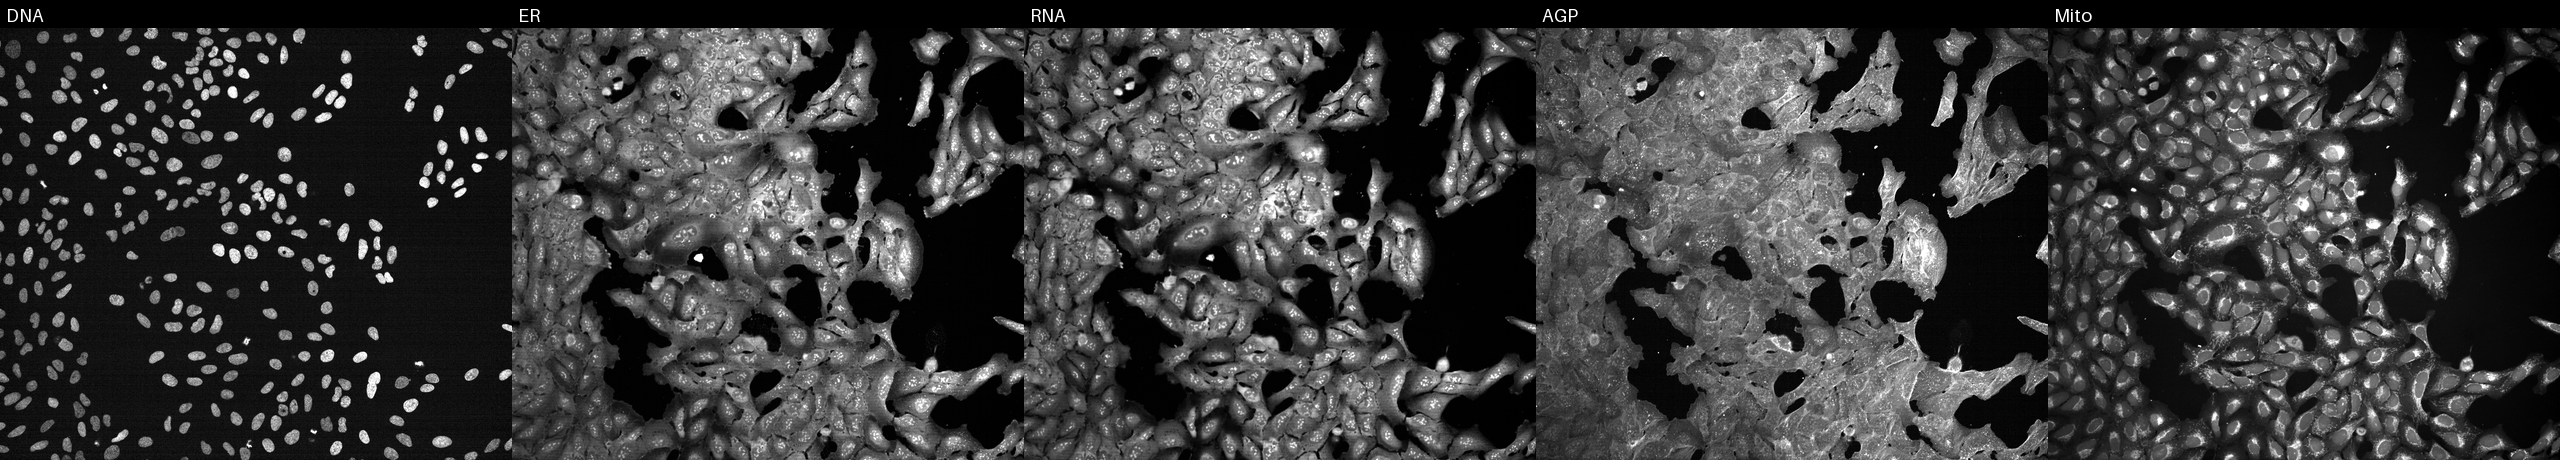
JUMP Cell Painting — TARGET2 plate. U2OS cells treated with DMSO vehicle only (negative control). Channels (left→right): DNA (nuclei); ER (endoplasmic reticulum); RNA (nucleoli and cytoplasmic RNA); AGP (actin cytoskeleton, Golgi, and plasma membrane); Mito (mitochondria).